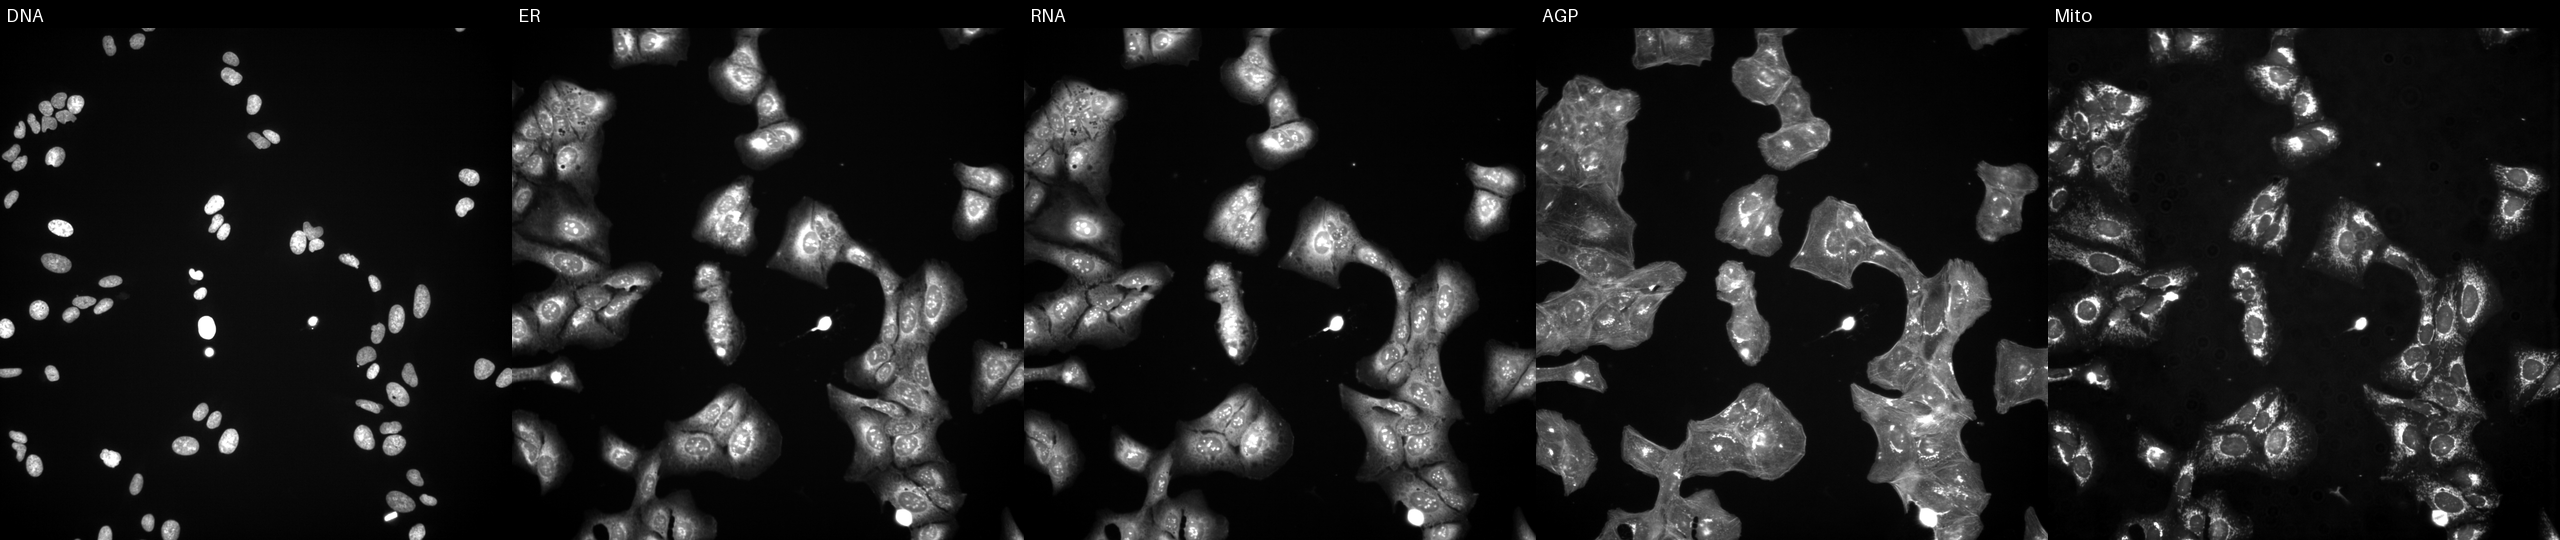
JUMP Cell Painting — TARGET2 plate. U2OS cells treated with a small-molecule compound (InChIKey RAMROQQYRRQPDL-UHFFFAOYSA-N). Channels (left→right): DNA, ER, RNA, AGP, and Mito. Source 3, plate JCPQC052, well C22.